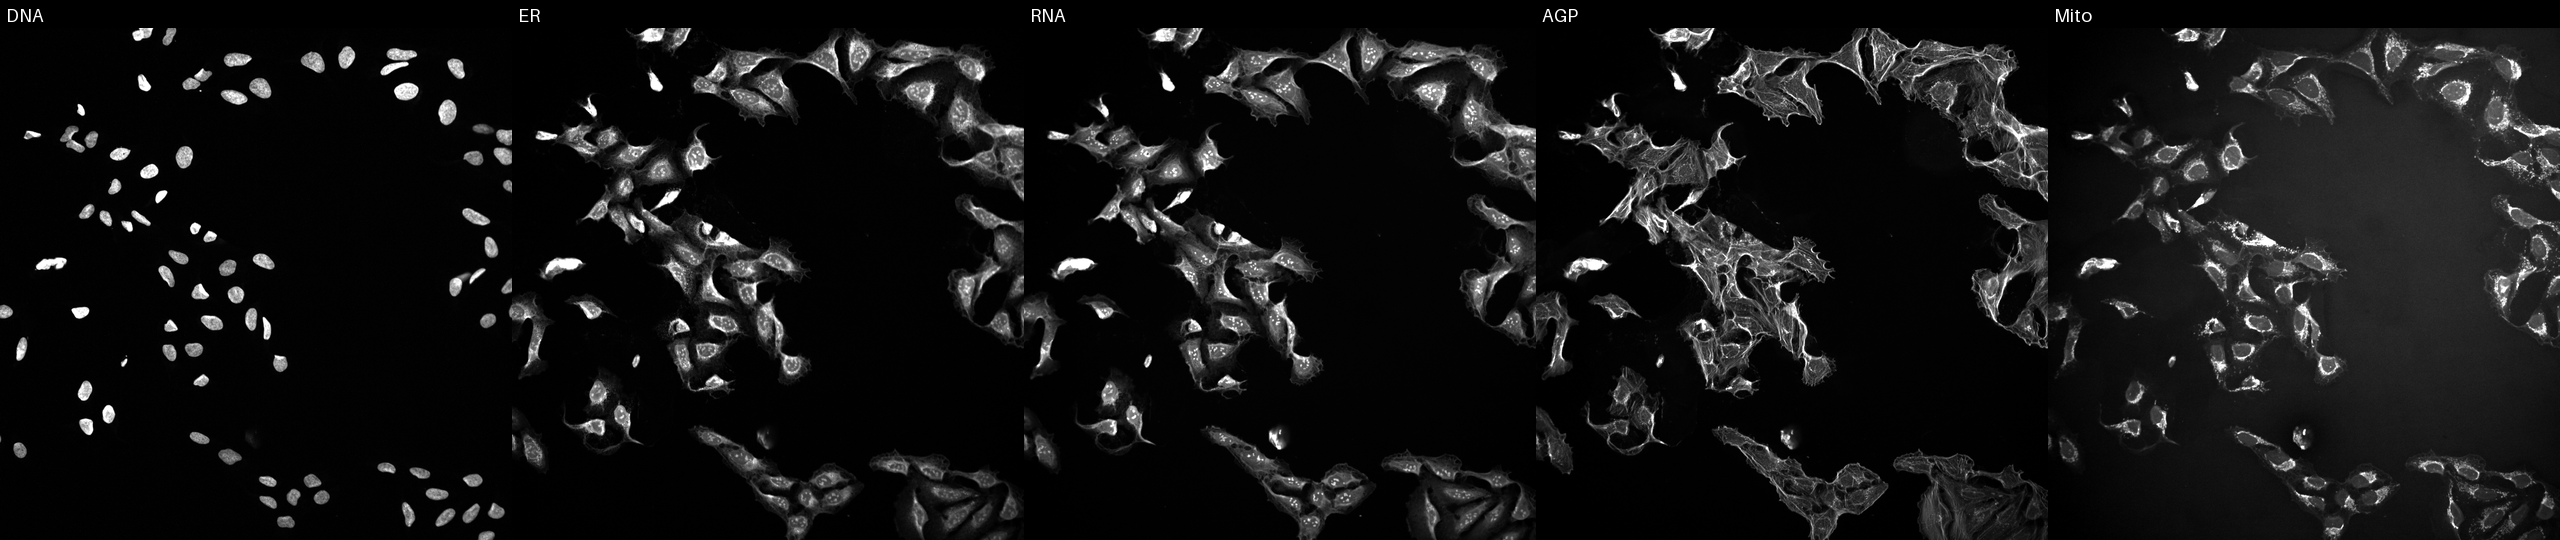
High-content fluorescence microscopy (Cell Painting). Cell line: U2OS. Perturbation: treated with a small-molecule compound (JUMP id JCP2022_077927). From left to right: DNA (nuclei); ER (endoplasmic reticulum); RNA (nucleoli and cytoplasmic RNA); AGP (actin cytoskeleton, Golgi, and plasma membrane); Mito (mitochondria). Source 10, plate Dest210726-160150, well O17.